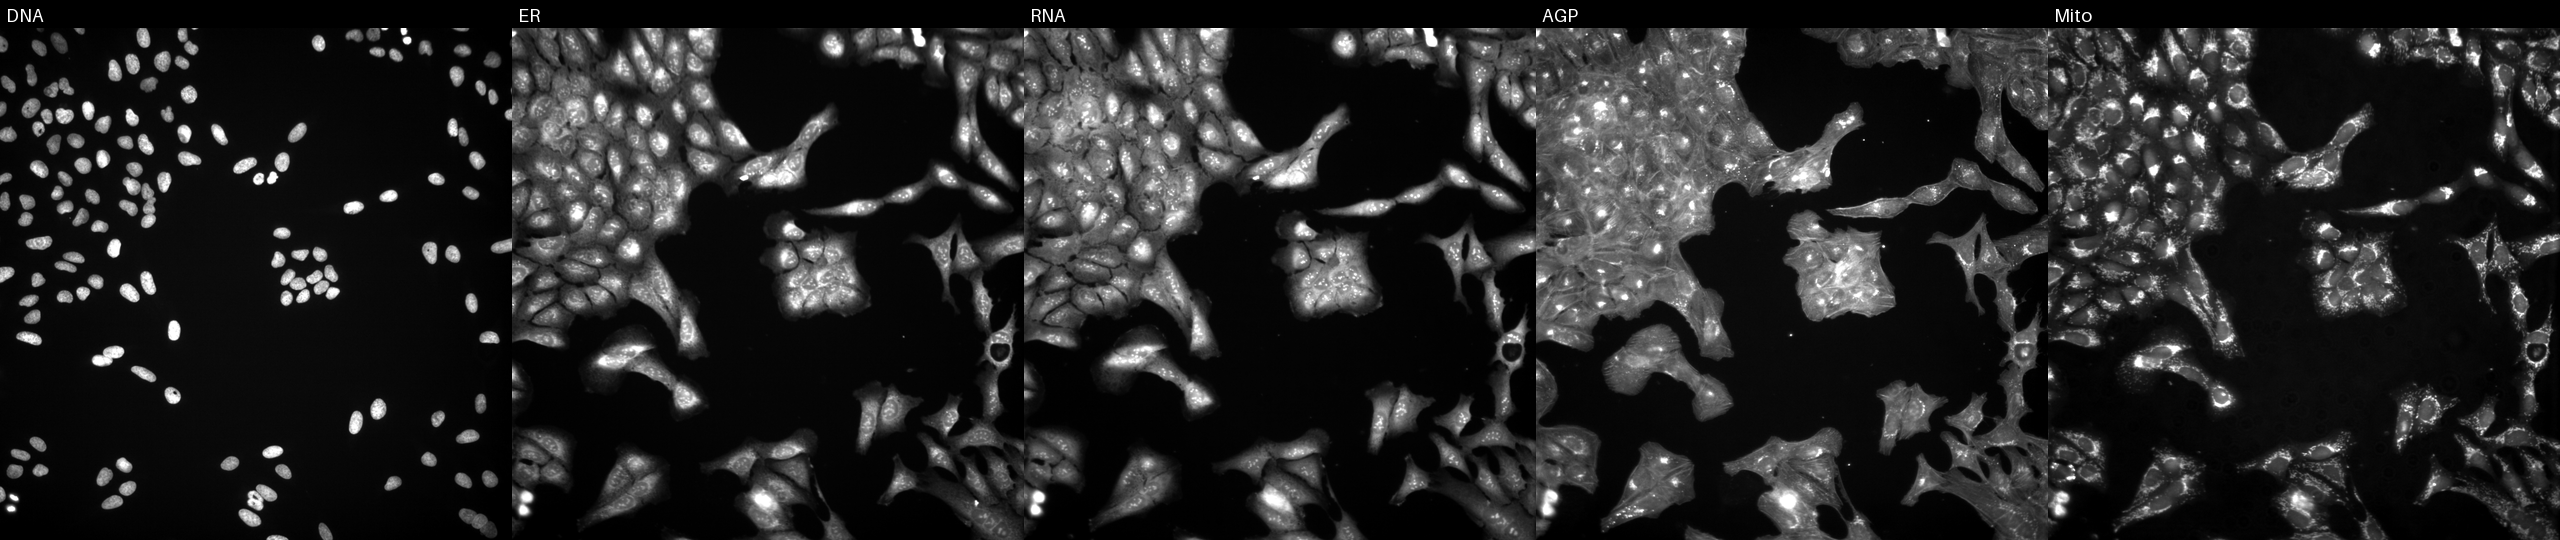
JUMP Cell Painting — TARGET2 plate. U2OS cells exposed to a small-molecule compound (InChIKey DJKJVWJQAVGLHJ-UHFFFAOYSA-N) [SMILES: N=c1nc(N2CCNCC2)c2c([nH]1)C1=C(CC2)OC2CCCCC12] (JUMP id JCP2022_016288). From left to right: DNA, ER, RNA, AGP, and Mito.